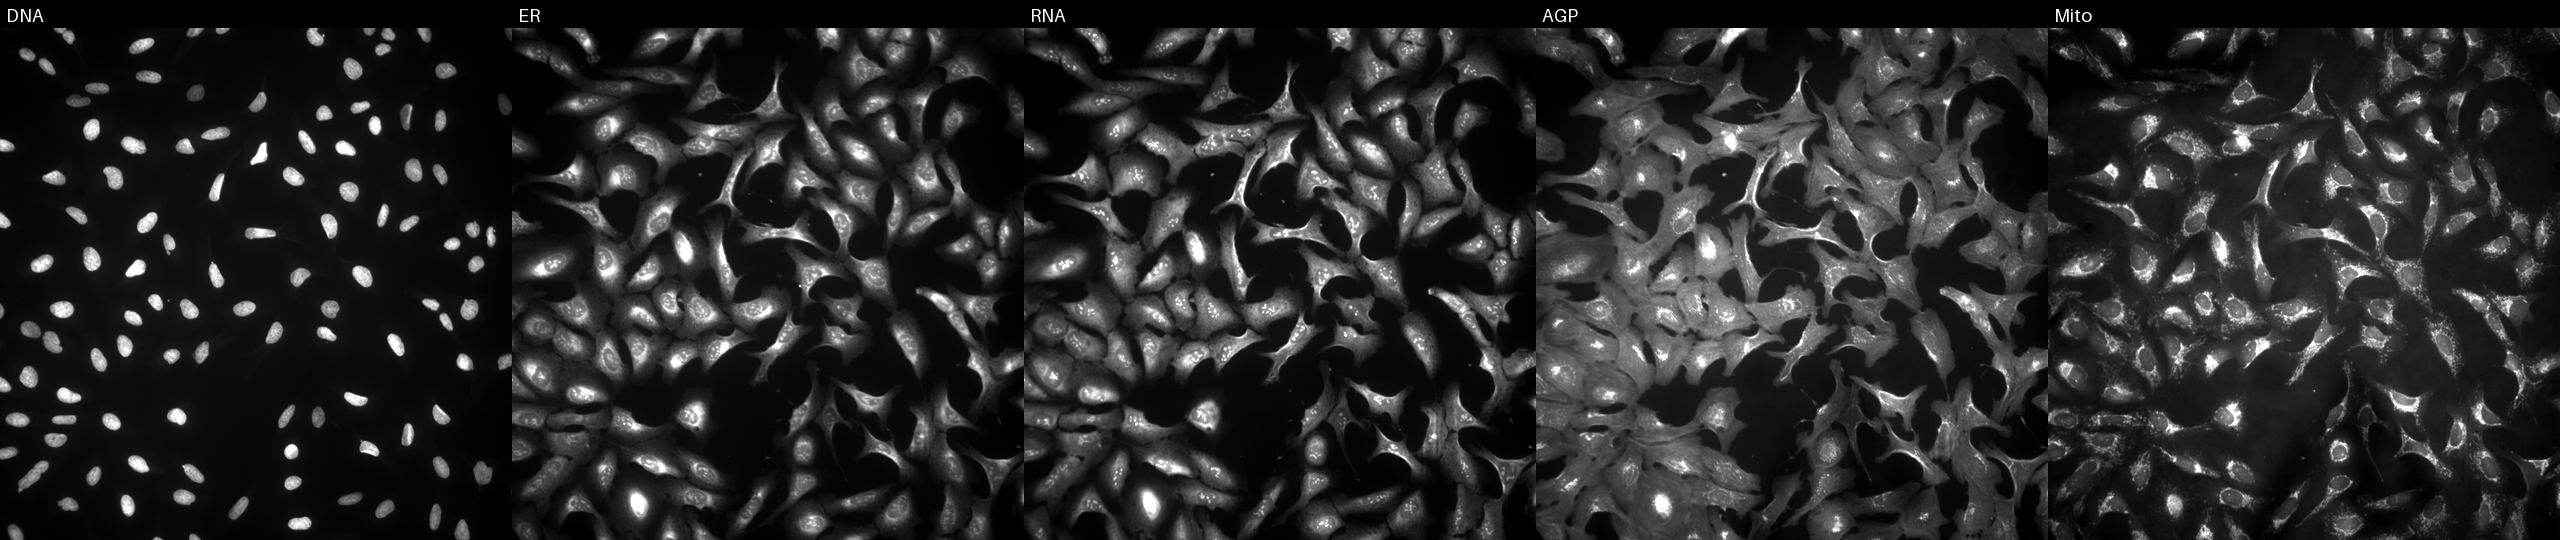
JUMP Cell Painting — ORF plate. U2OS cells overexpressing ARHGAP20 via ORF transduction. The five panels, left to right, show Hoechst 33342, concanavalin A, SYTO 14, phalloidin and WGA, MitoTracker. Source 4, plate BR00123506, well I18.